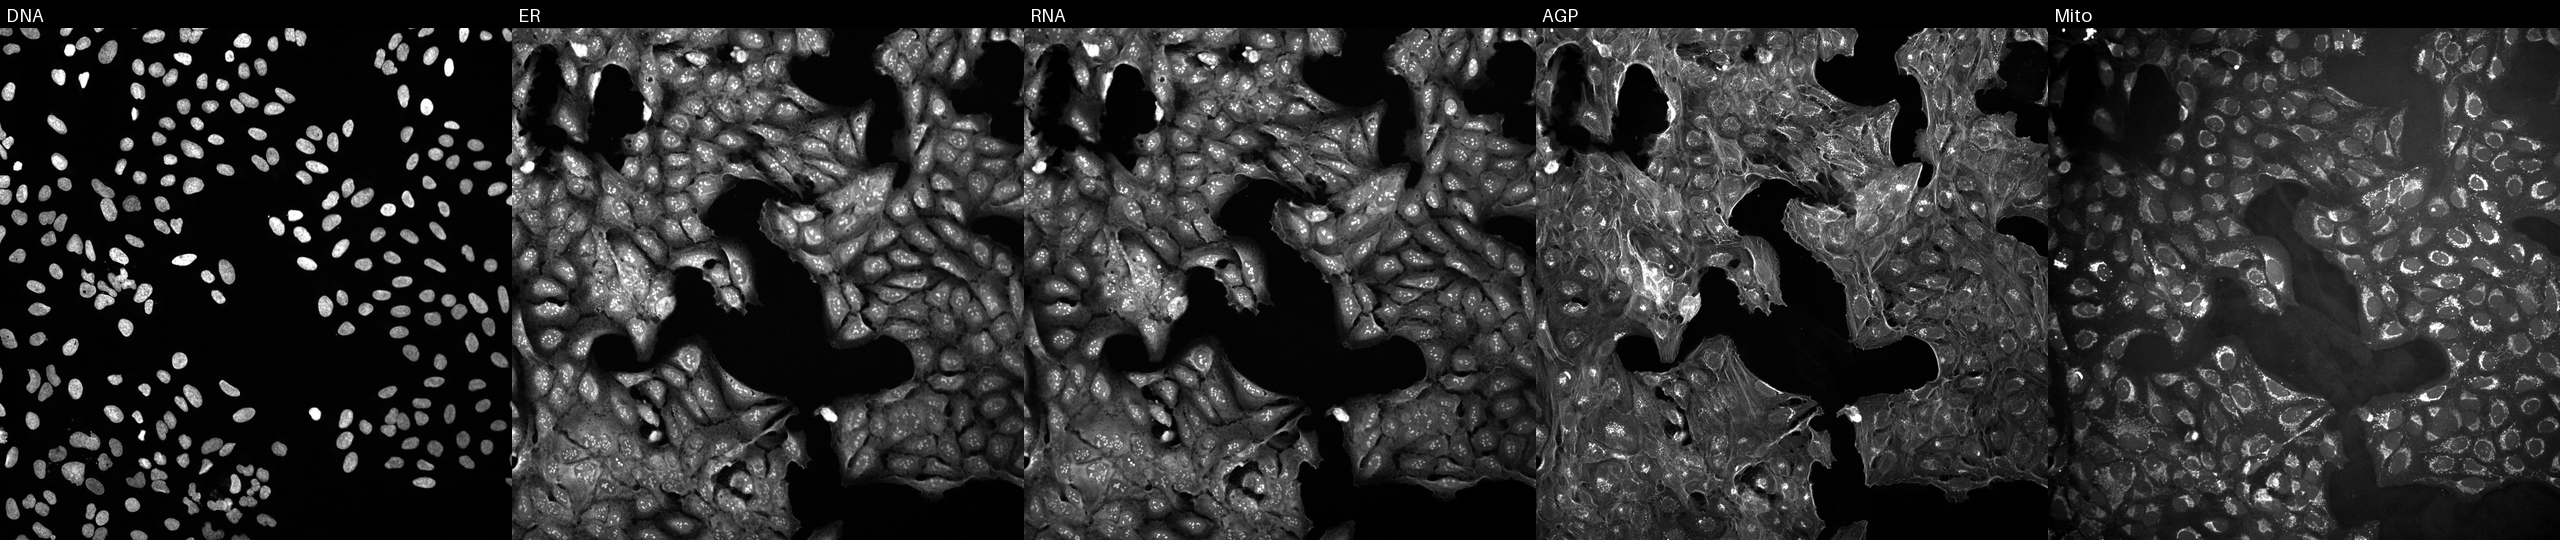
U2OS cells, Cell Painting assay, perturbed with a small-molecule compound (InChIKey OEUDRIVZIAWECA-UHFFFAOYSA-N) (JUMP id JCP2022_063341). From left to right: Hoechst 33342, concanavalin A, SYTO 14, phalloidin and WGA, MitoTracker. Each panel is percentile-stretched 16-bit fluorescence. Source 10, plate Dest210531-152149, well M14.